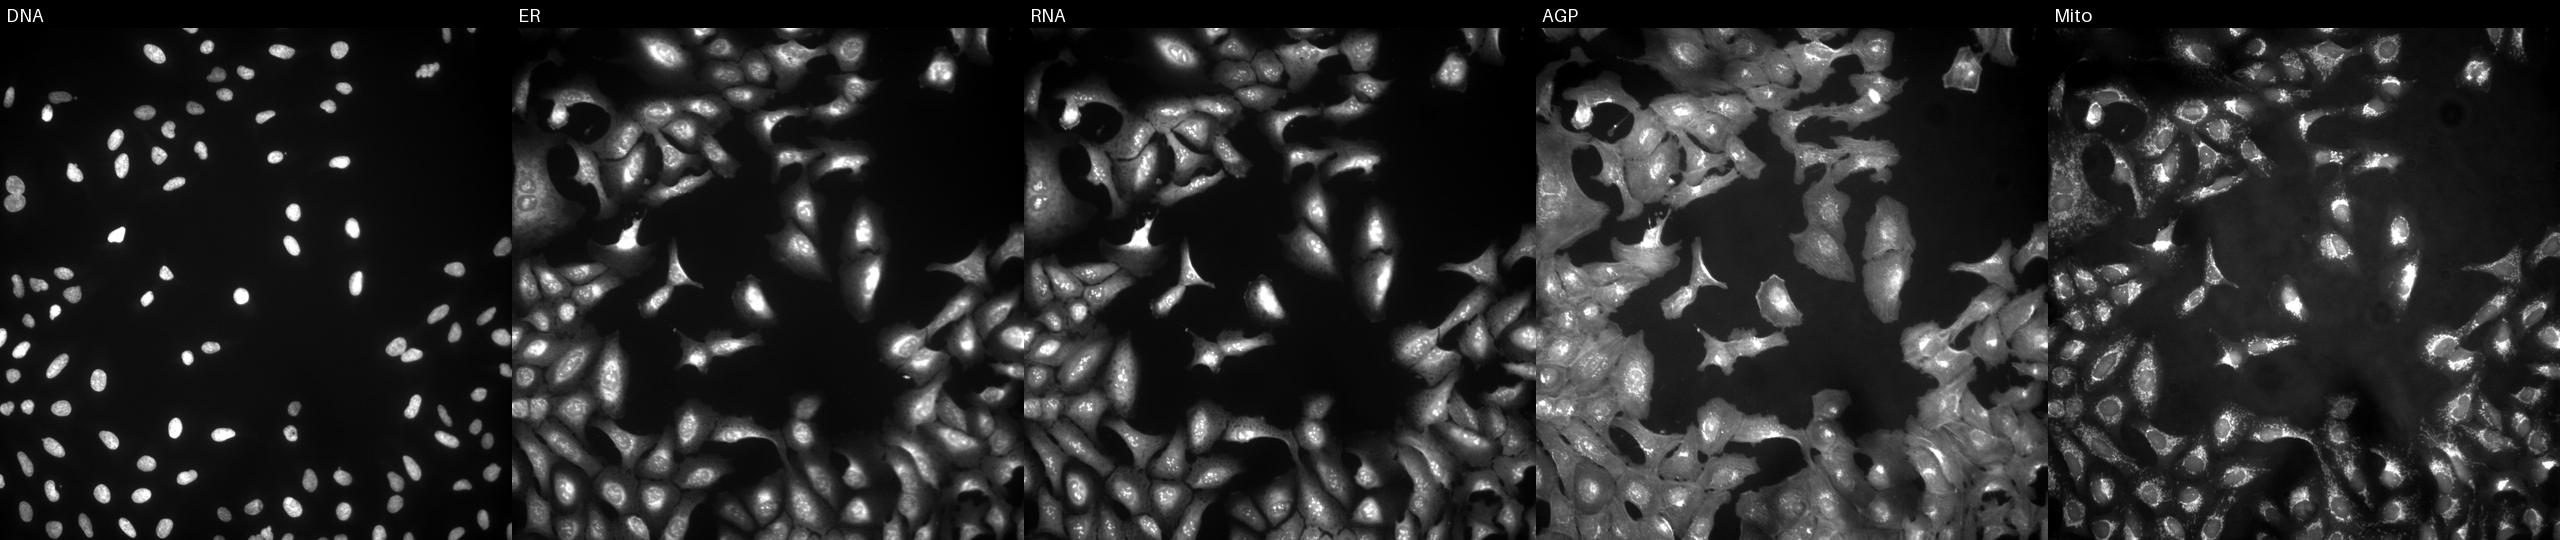
Panels show, left to right, Hoechst 33342, concanavalin A, SYTO 14, phalloidin and WGA, MitoTracker. U2OS osteosarcoma cells expressing eGFP (ORF positive control). Cell Painting assay, JUMP-CP dataset. Source 4, plate BR00123506, well P19.